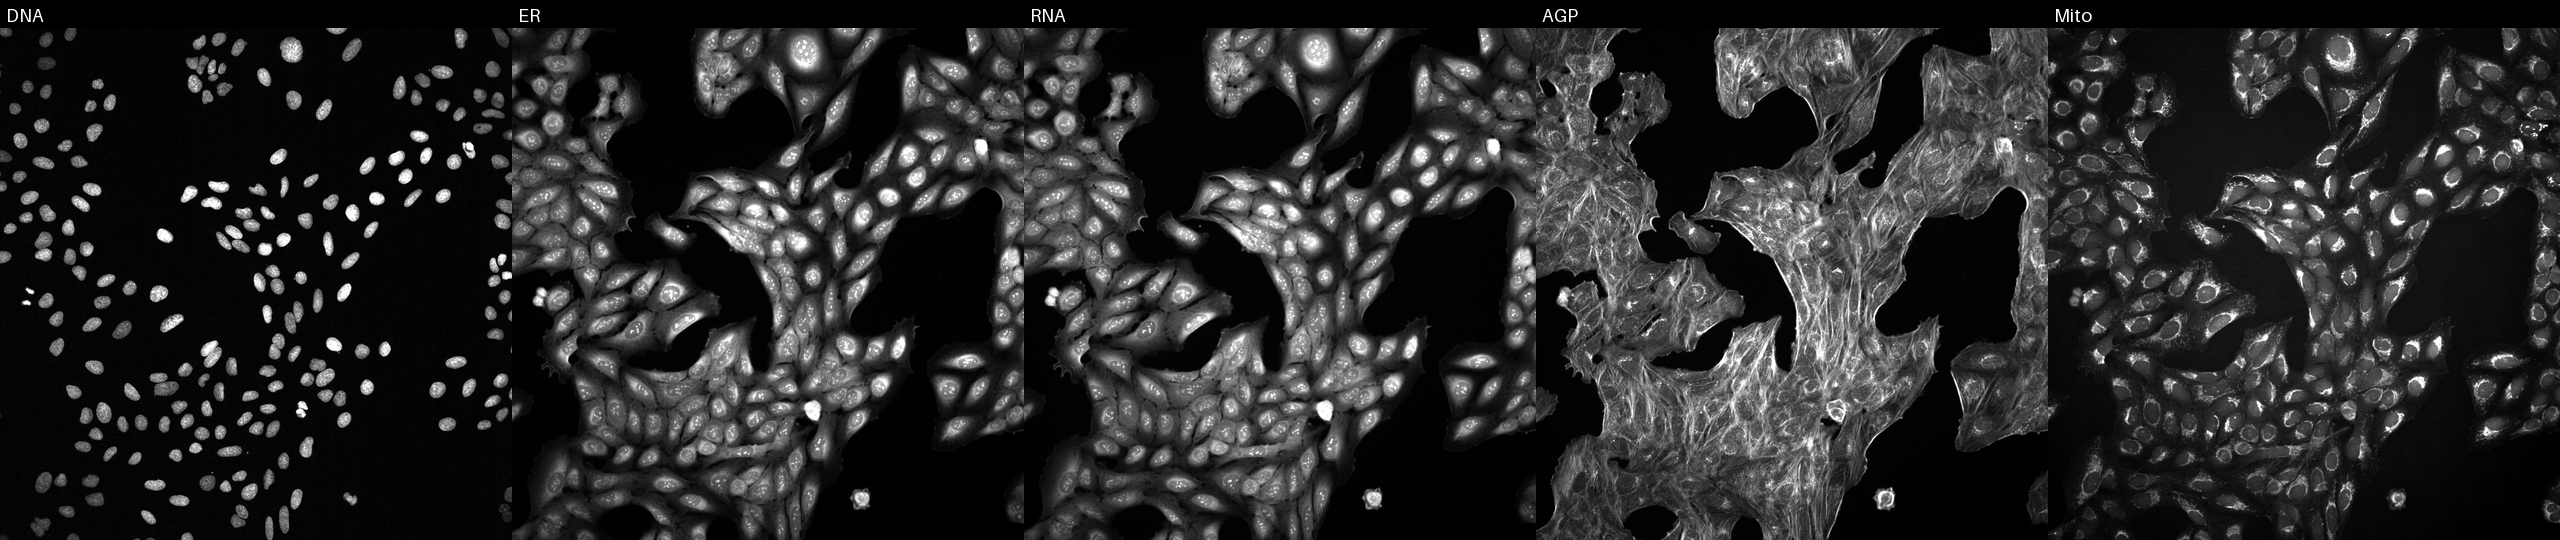
High-content fluorescence microscopy (Cell Painting). Cell line: U2OS. Perturbation: perturbed with a small-molecule compound (JUMP id JCP2022_071990). The five panels, left to right, show DNA (nuclei); ER (endoplasmic reticulum); RNA (nucleoli and cytoplasmic RNA); AGP (actin cytoskeleton, Golgi, and plasma membrane); Mito (mitochondria).